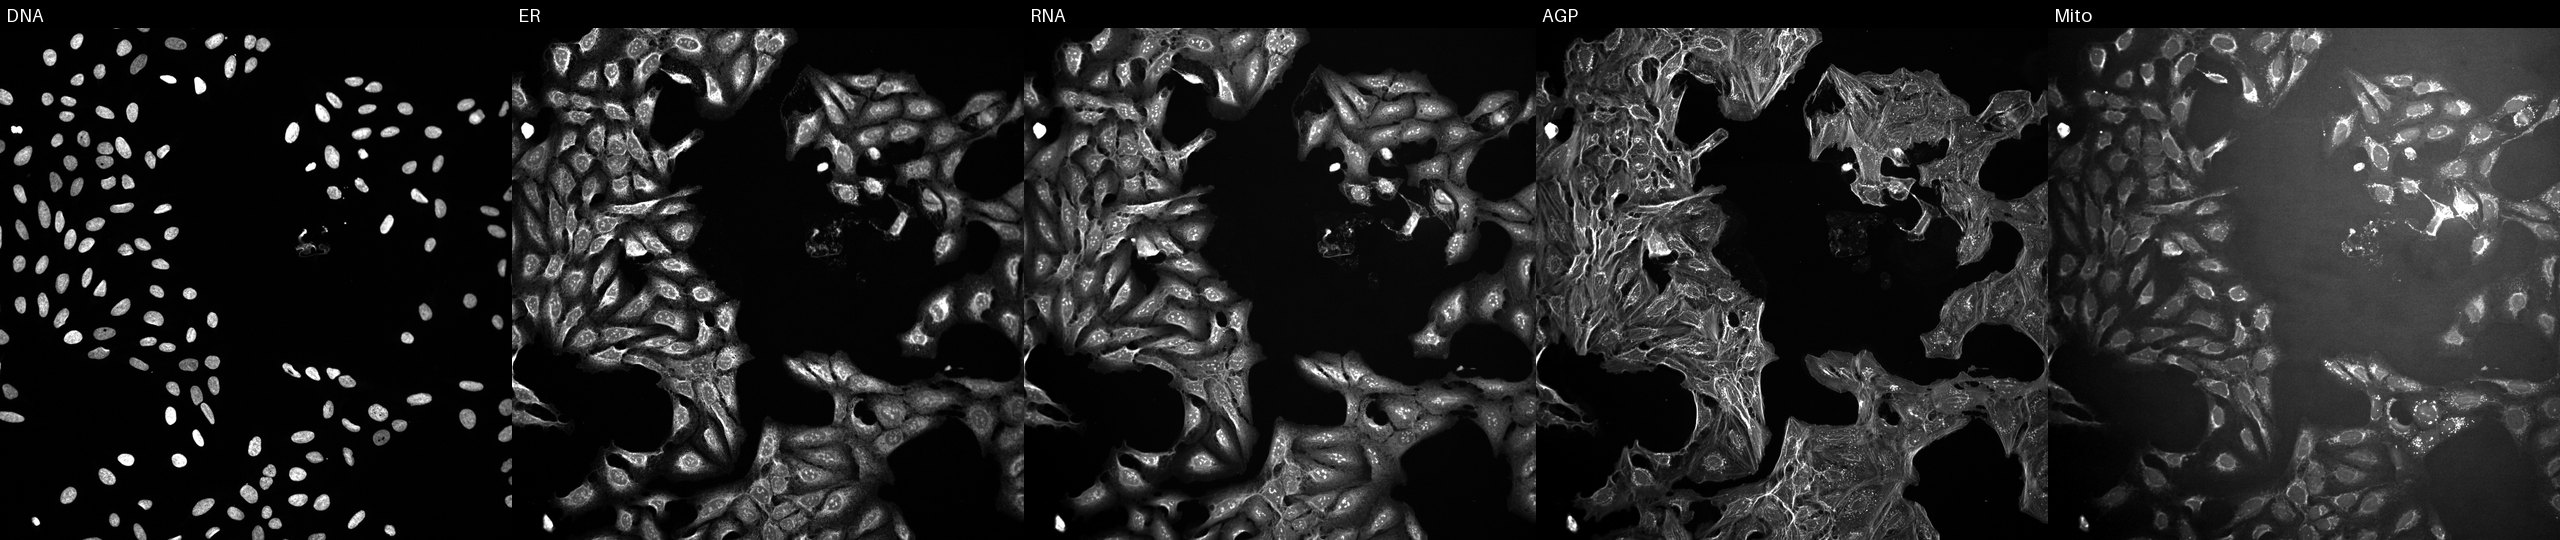
Five-channel Cell Painting image of U2OS cells treated with a small-molecule compound (InChIKey RLUMRZJMYNWMPF-UHFFFAOYSA-N) (JUMP id JCP2022_079201). Panels show, left to right, Hoechst 33342, concanavalin A, SYTO 14, phalloidin and WGA, MitoTracker.